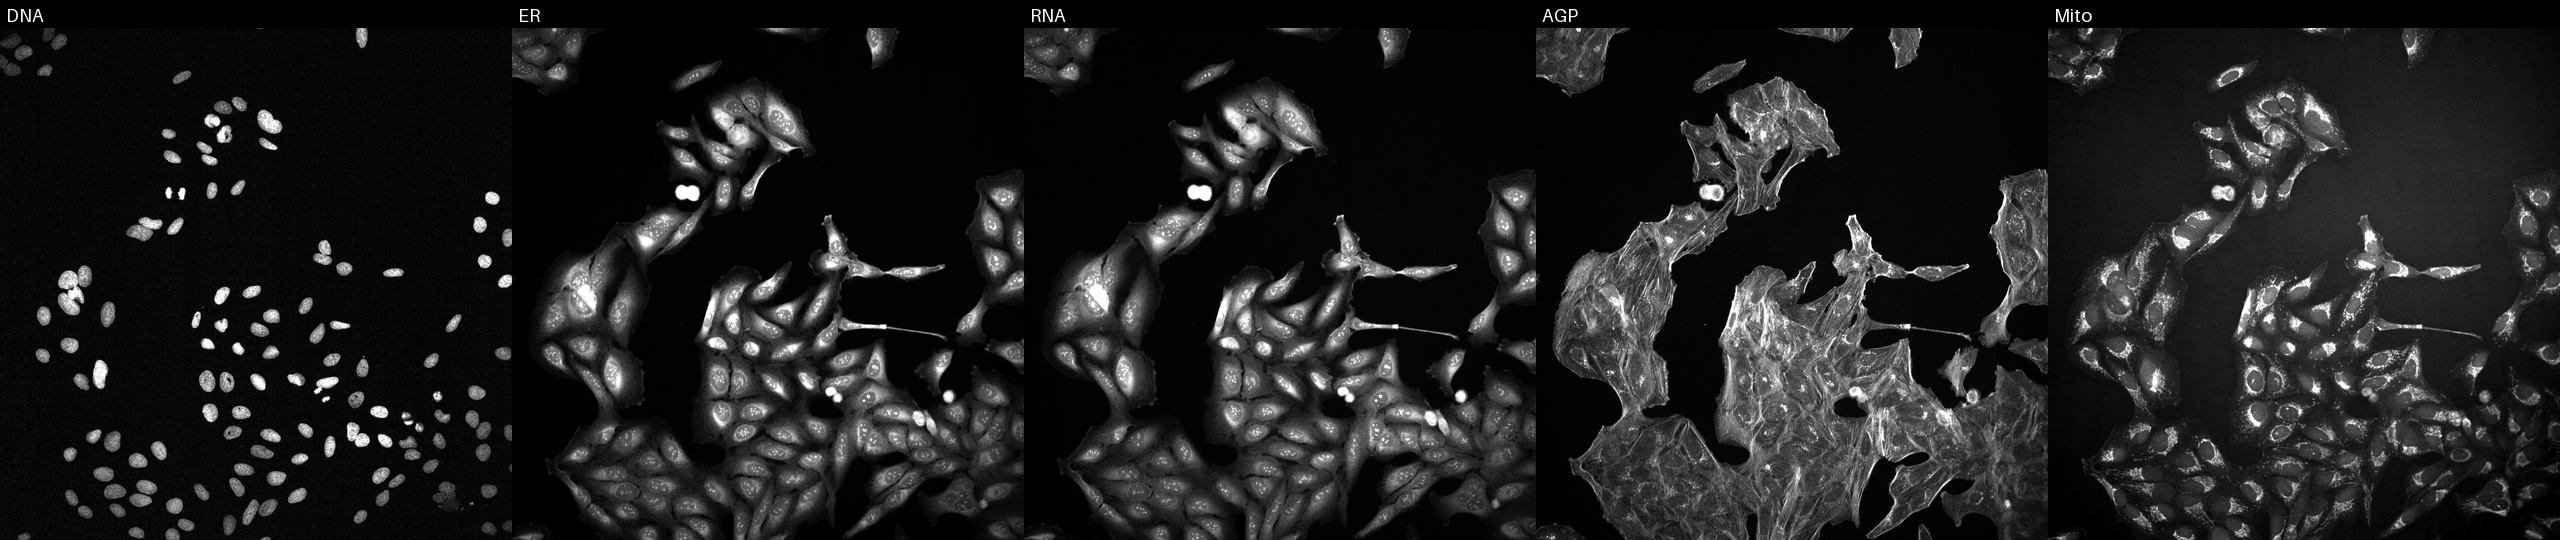
JUMP Cell Painting — TARGET2 plate. U2OS cells exposed to a small-molecule compound (InChIKey JBIMVDZLSHOPLA-UHFFFAOYSA-N). The five panels, left to right, show Hoechst 33342, concanavalin A, SYTO 14, phalloidin and WGA, MitoTracker.